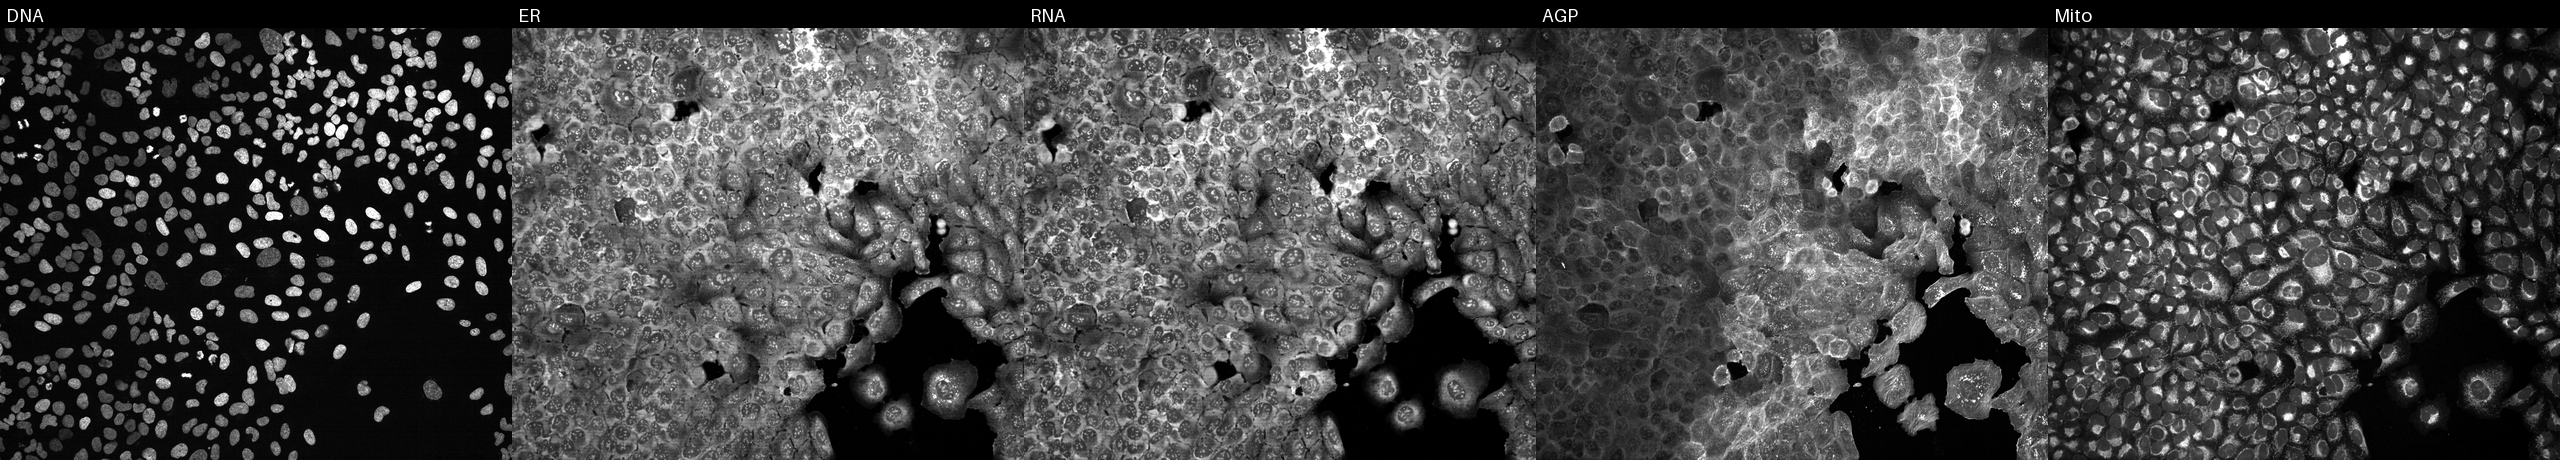
Five-channel Cell Painting image of U2OS cells CRISPR-edited to disrupt TCEB2. Panels show, left to right, Hoechst 33342, concanavalin A, SYTO 14, phalloidin and WGA, MitoTracker.